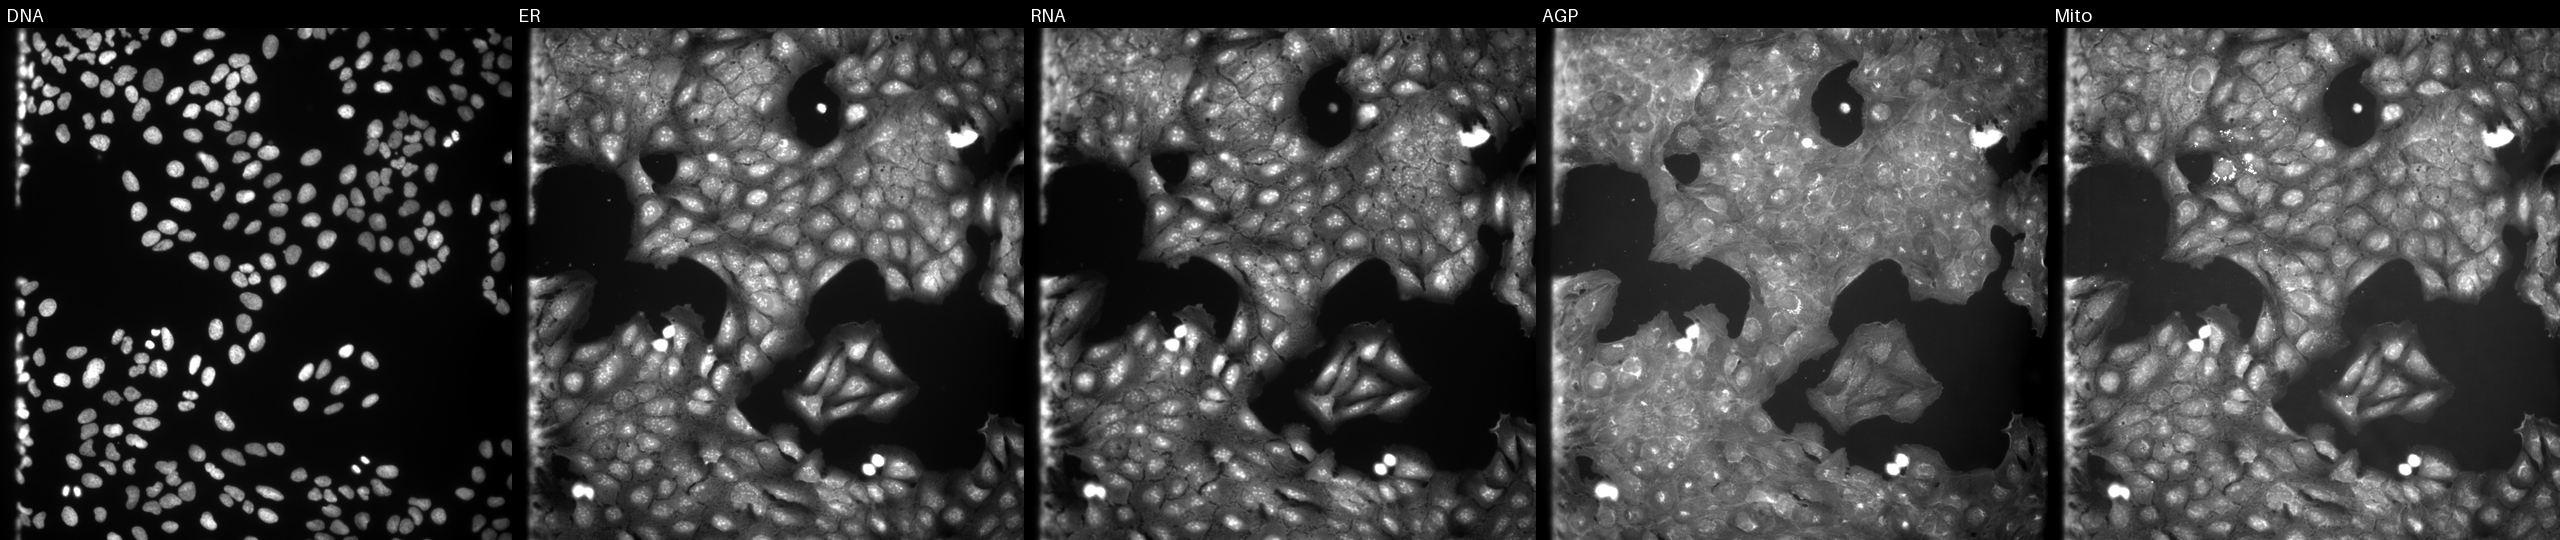
JUMP Cell Painting — COMPOUND plate. U2OS cells perturbed with a small-molecule compound (InChIKey BCPQTPNIXFGIGW-UHFFFAOYSA-N) [SMILES: O=C(COc1ccccc1Cl)Nc1ccc2c(c1)OCCO2] (JUMP id JCP2022_005451). From left to right: DNA (nuclei); ER (endoplasmic reticulum); RNA (nucleoli and cytoplasmic RNA); AGP (actin cytoskeleton, Golgi, and plasma membrane); Mito (mitochondria).